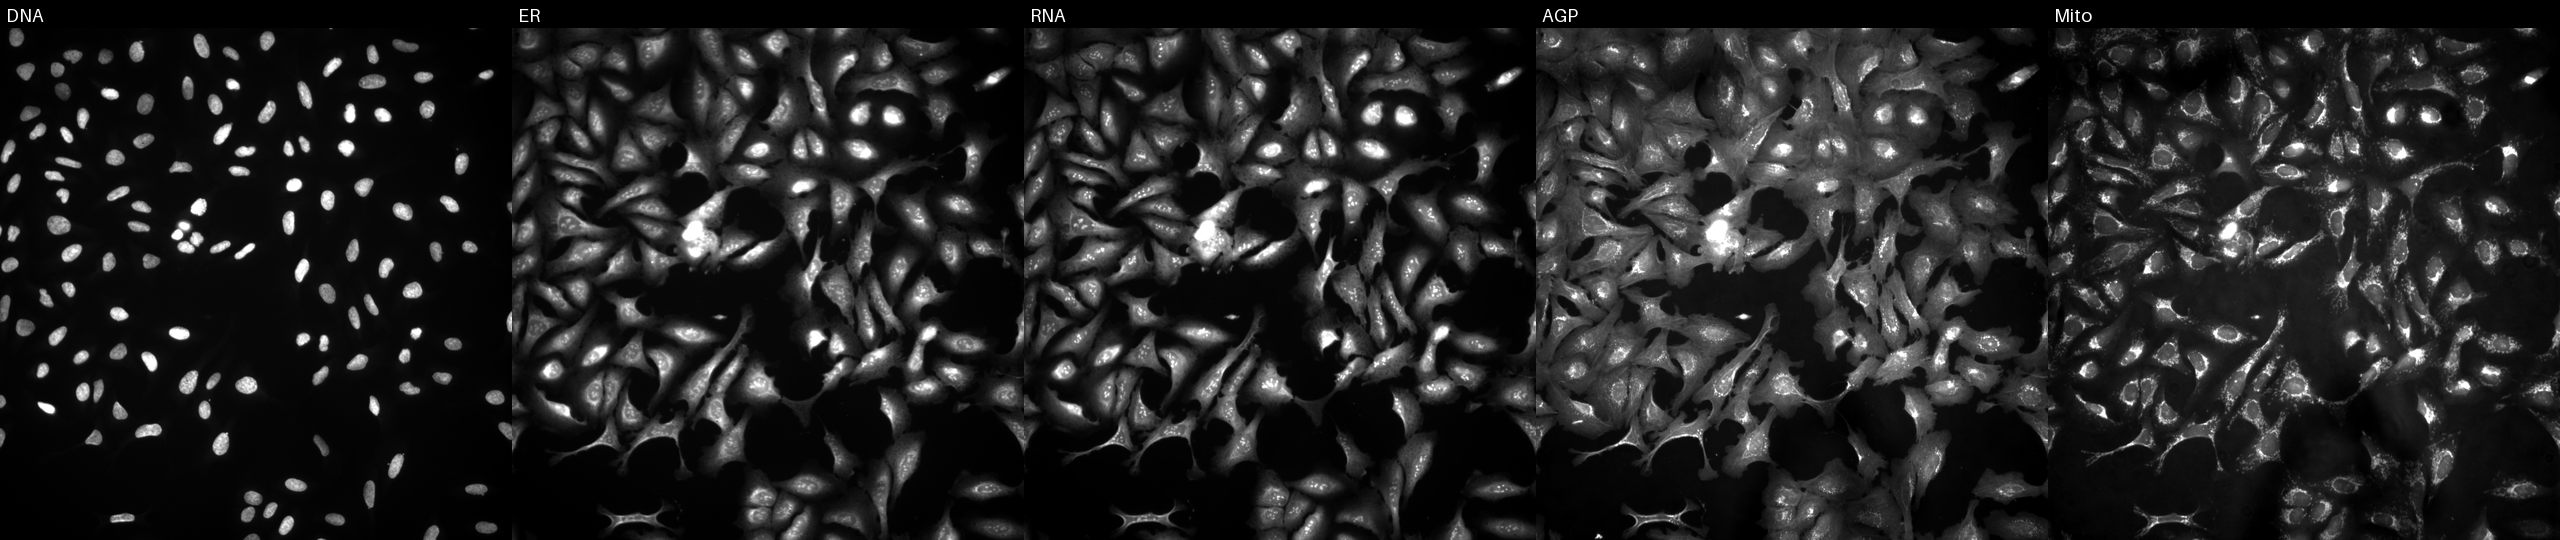
High-content fluorescence microscopy (Cell Painting). Cell line: U2OS. Perturbation: with NICN1 overexpressed (ORF) (JUMP id JCP2022_904079). From left to right: DNA, ER, RNA, AGP, and Mito. Source 4, plate BR00121543, well J02.